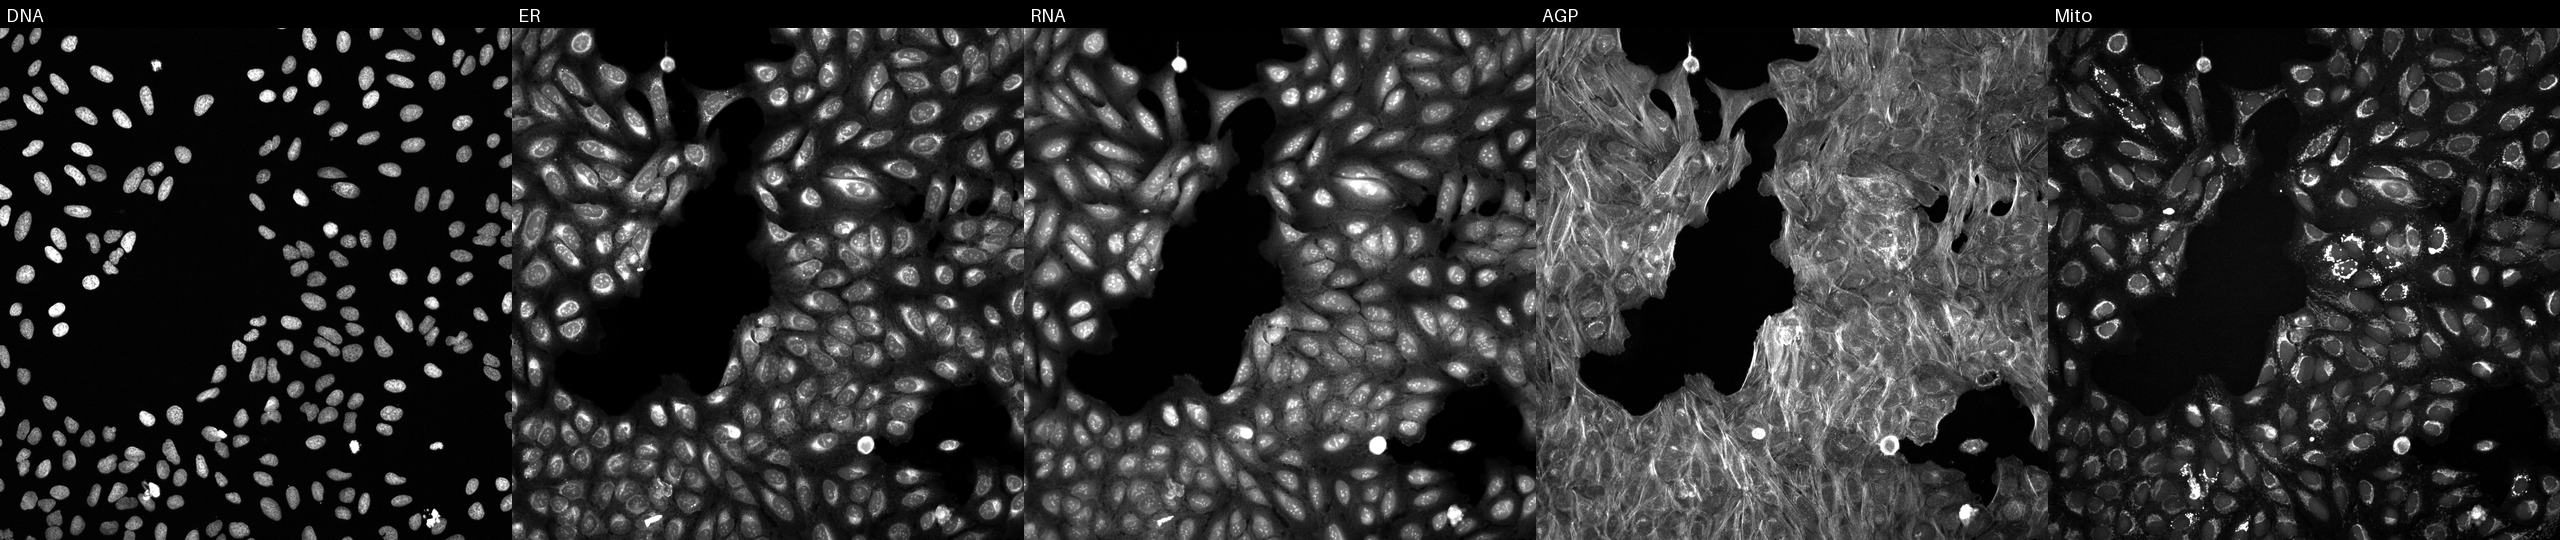
JUMP Cell Painting — COMPOUND plate. U2OS cells perturbed with a small-molecule compound. The five panels, left to right, show DNA (nuclei); ER (endoplasmic reticulum); RNA (nucleoli and cytoplasmic RNA); AGP (actin cytoskeleton, Golgi, and plasma membrane); Mito (mitochondria).